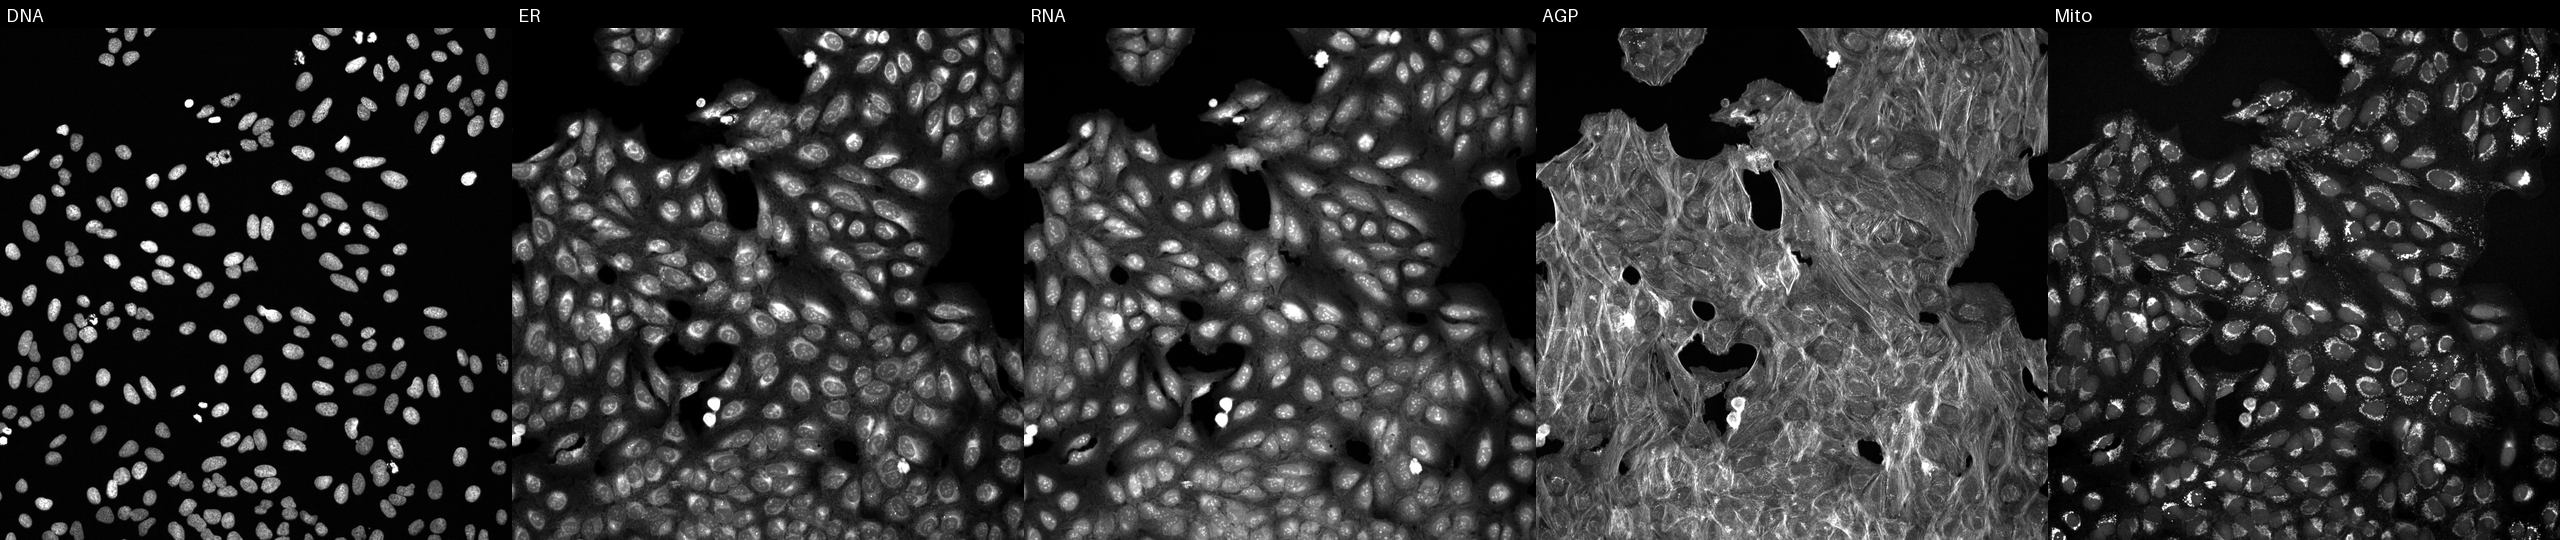
This image strip shows the five Cell Painting channels for a single field of U2OS cells treated with a small-molecule compound (InChIKey BYVPWFYDVTUBEF-UHFFFAOYSA-N). Channels (left→right): DNA (nuclei); ER (endoplasmic reticulum); RNA (nucleoli and cytoplasmic RNA); AGP (actin cytoskeleton, Golgi, and plasma membrane); Mito (mitochondria).